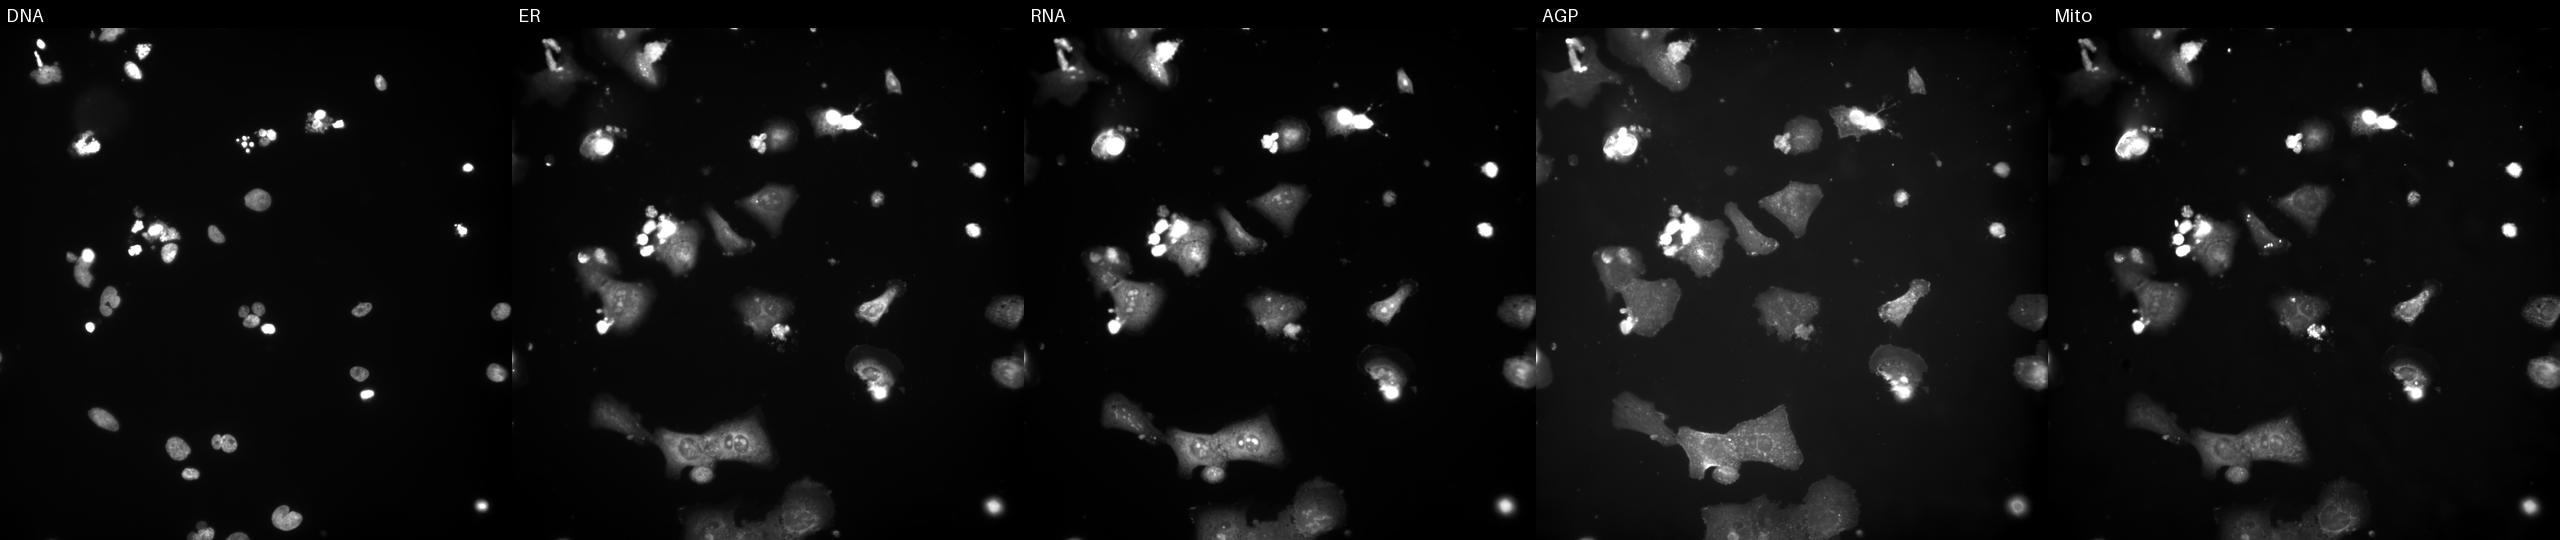
This image strip shows the five Cell Painting channels for a single field of U2OS cells treated with a small-molecule compound (InChIKey QYBHTSGICZSSPB-UHFFFAOYSA-N) (JUMP id JCP2022_076632). From left to right: DNA (nuclei); ER (endoplasmic reticulum); RNA (nucleoli and cytoplasmic RNA); AGP (actin cytoskeleton, Golgi, and plasma membrane); Mito (mitochondria). Source 9, plate GR00003381, well M44.